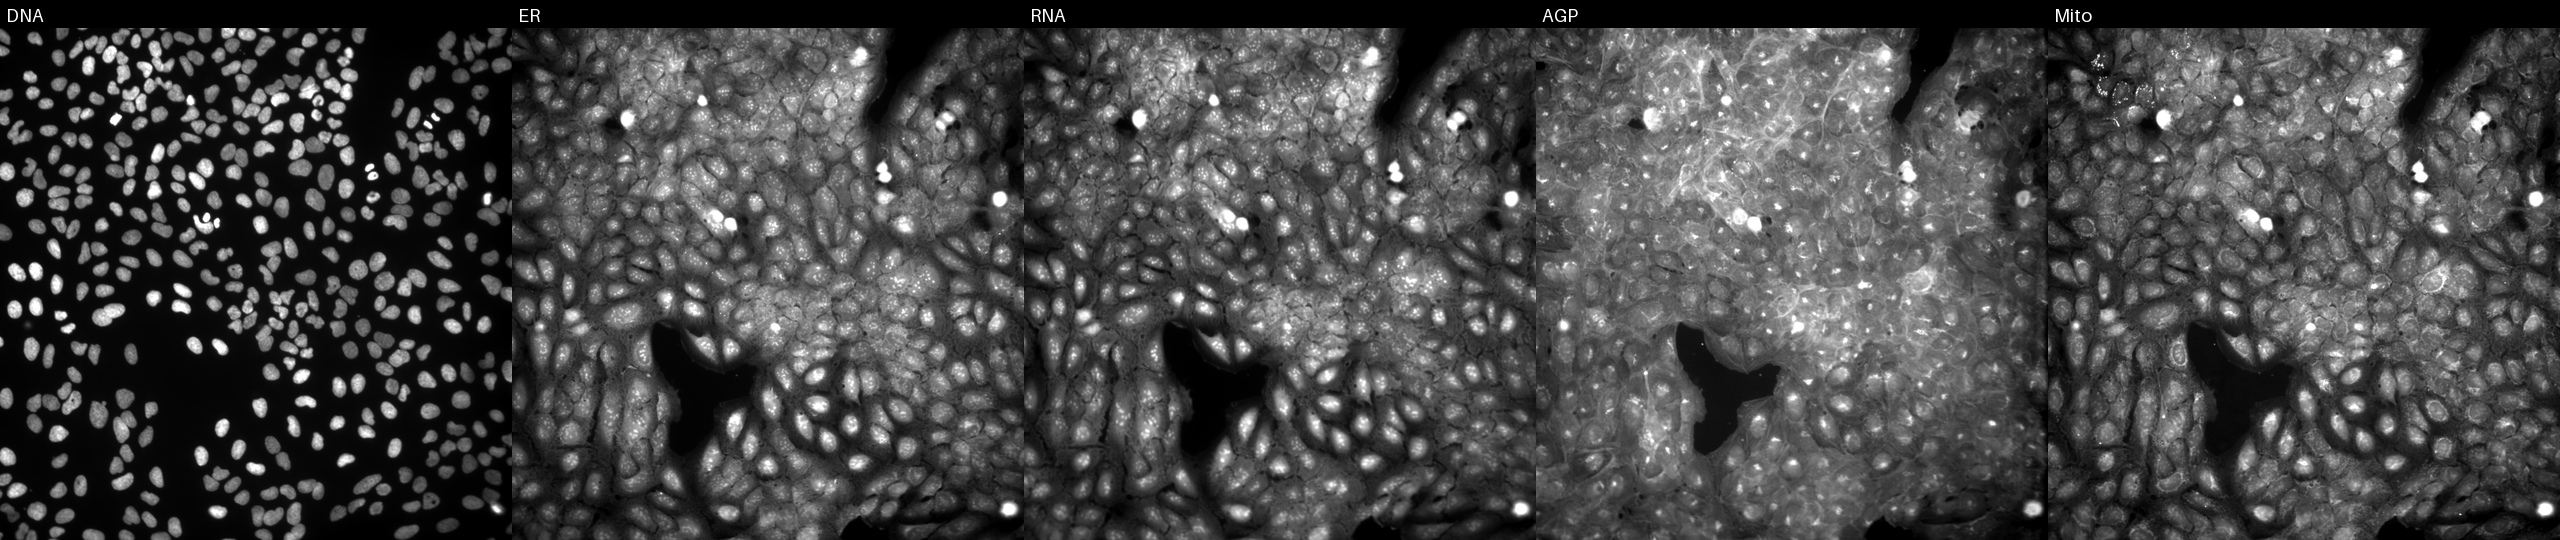
From left to right: DNA (nuclei); ER (endoplasmic reticulum); RNA (nucleoli and cytoplasmic RNA); AGP (actin cytoskeleton, Golgi, and plasma membrane); Mito (mitochondria). U2OS osteosarcoma cells treated with a small-molecule compound (InChIKey WIBGNGPZQYEWCQ-UHFFFAOYSA-N) [SMILES: O=C(COc1ccccc1Br)N=c1[nH]ccs1]. Cell Painting assay, JUMP-CP dataset. Source 9, plate GR00003381, well Q33.